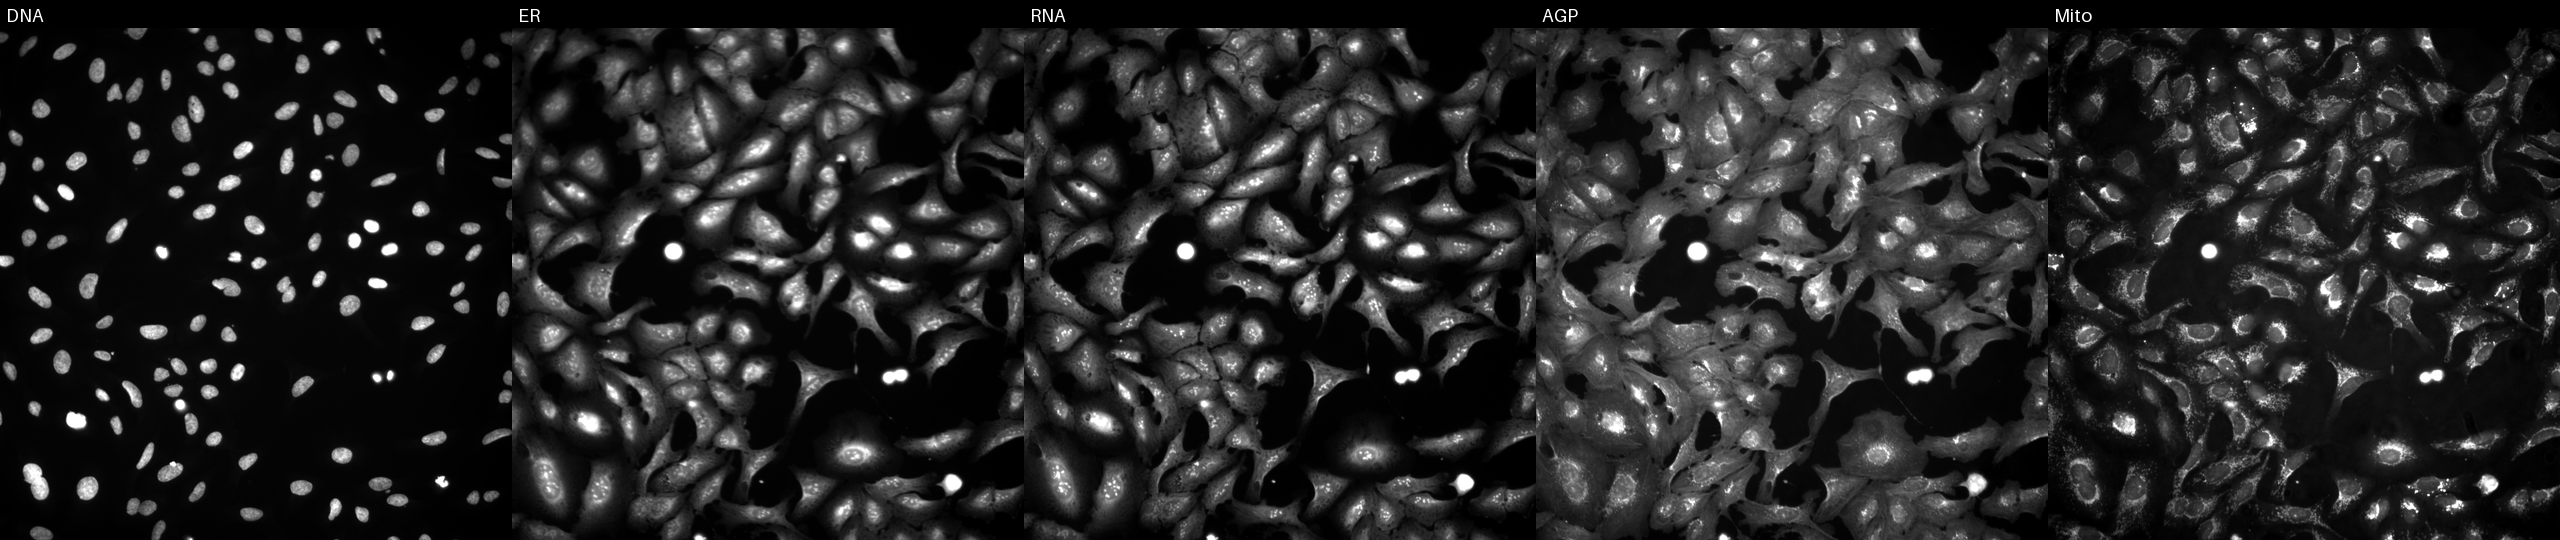
This image strip shows the five Cell Painting channels for a single field of U2OS cells overexpressing SLC1A1 via ORF transduction. From left to right: DNA, ER, RNA, AGP, and Mito.